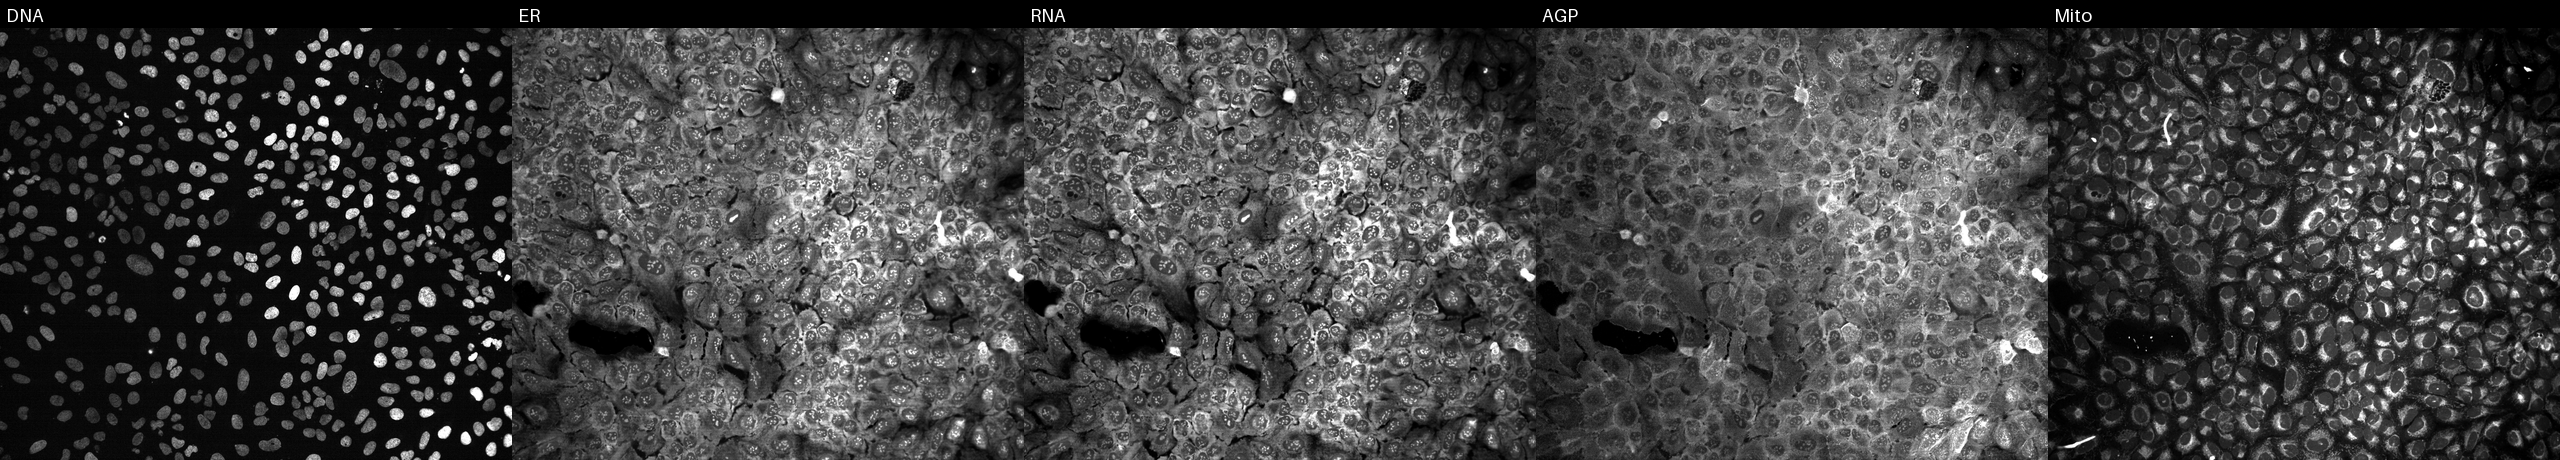
U2OS cells, Cell Painting assay, with ACOT1 knocked out by CRISPR. Panels show, left to right, DNA, ER, RNA, AGP, and Mito. Each panel is percentile-stretched 16-bit fluorescence.